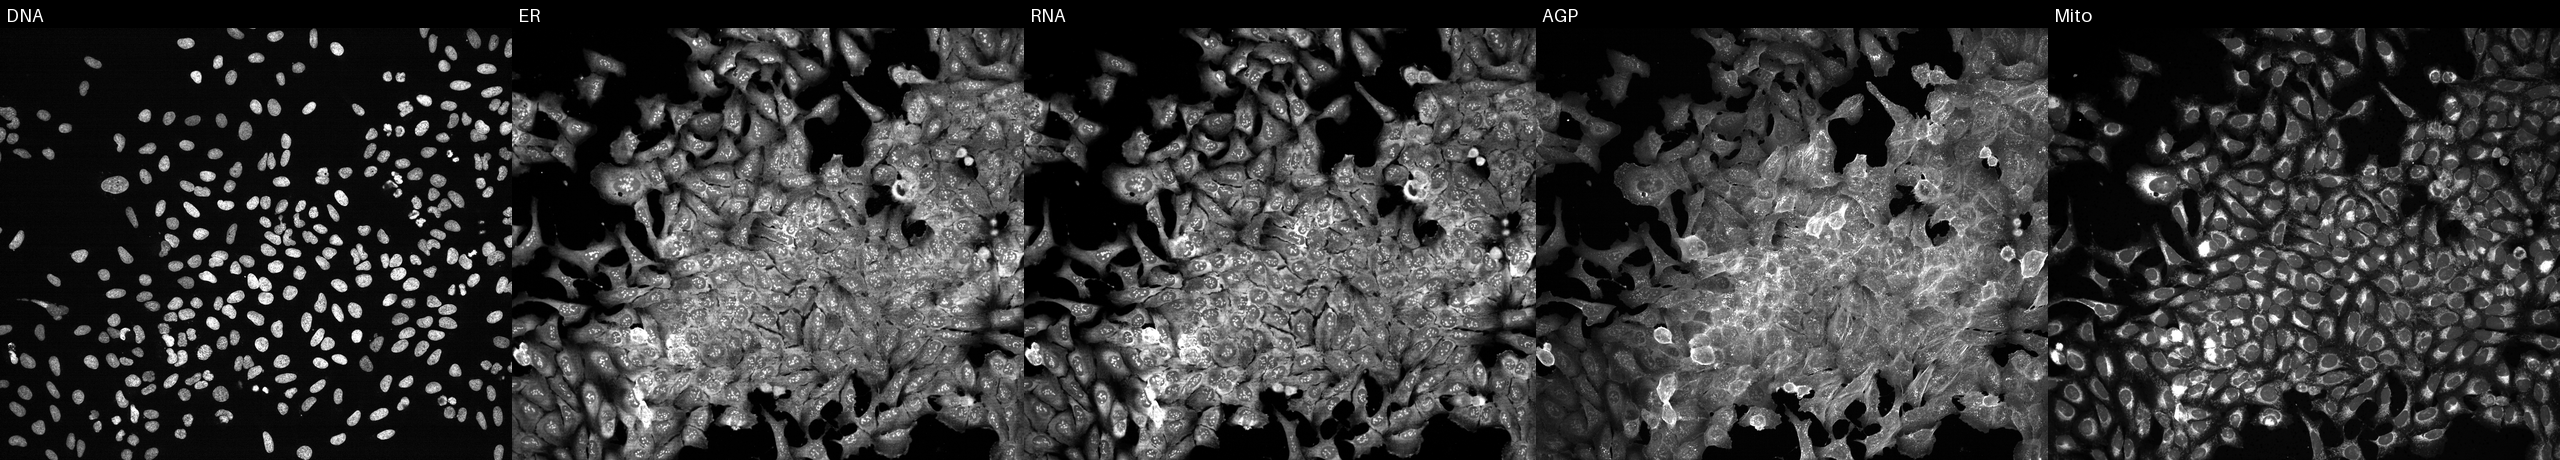
Five-channel Cell Painting image of U2OS cells with KLK10 knocked out by CRISPR. From left to right: DNA, ER, RNA, AGP, and Mito.